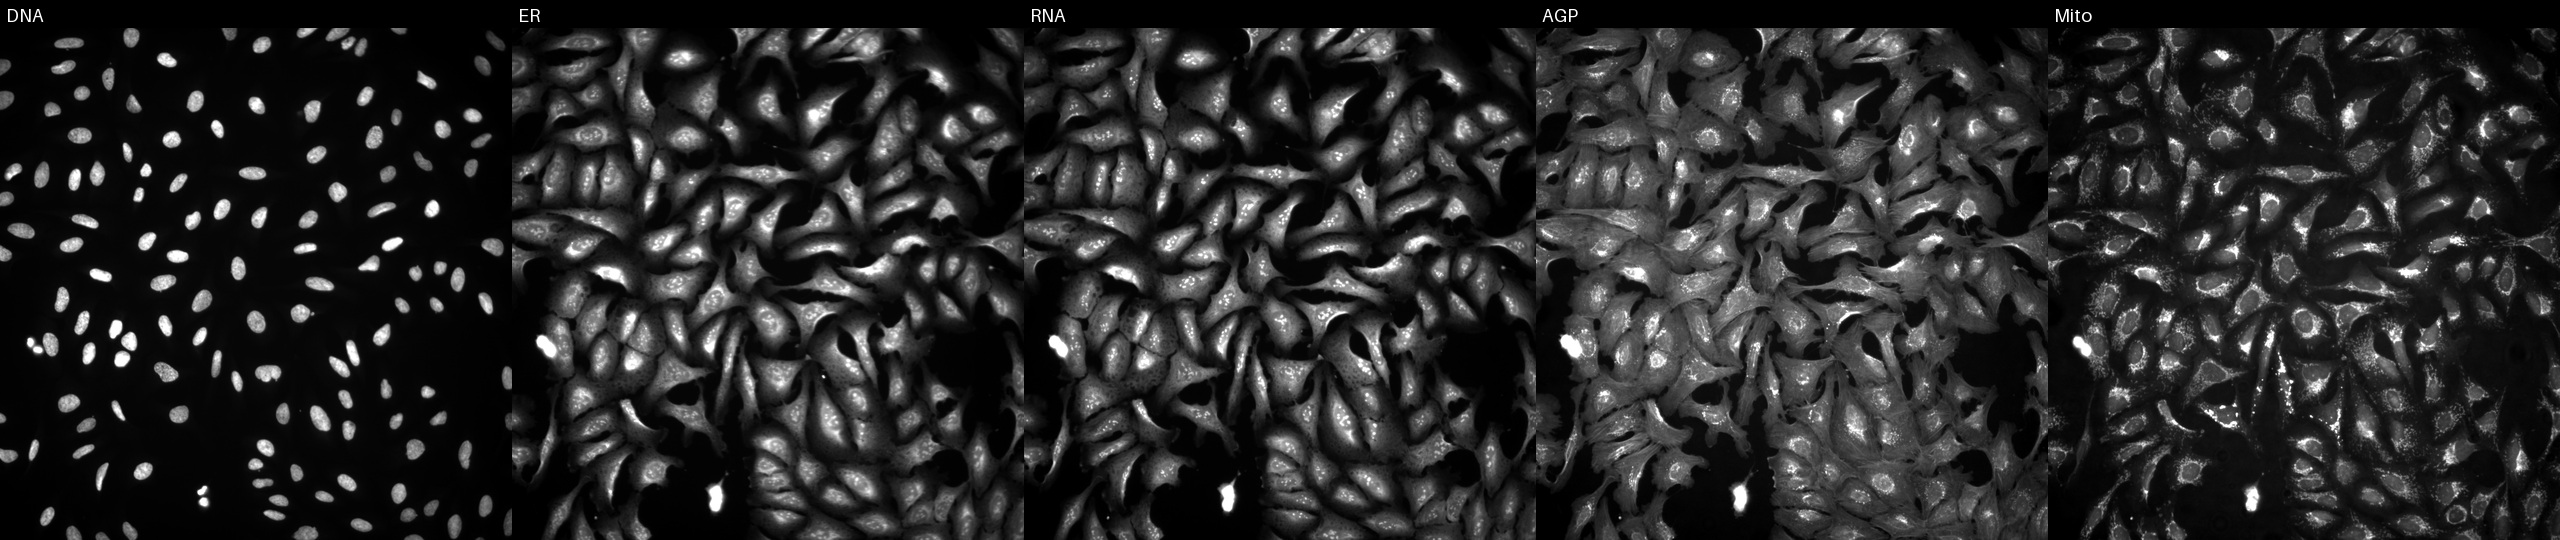
Five-channel Cell Painting image of U2OS cells expressing LacZ (ORF negative control) (JUMP id JCP2022_915131). From left to right: Hoechst 33342, concanavalin A, SYTO 14, phalloidin and WGA, MitoTracker.